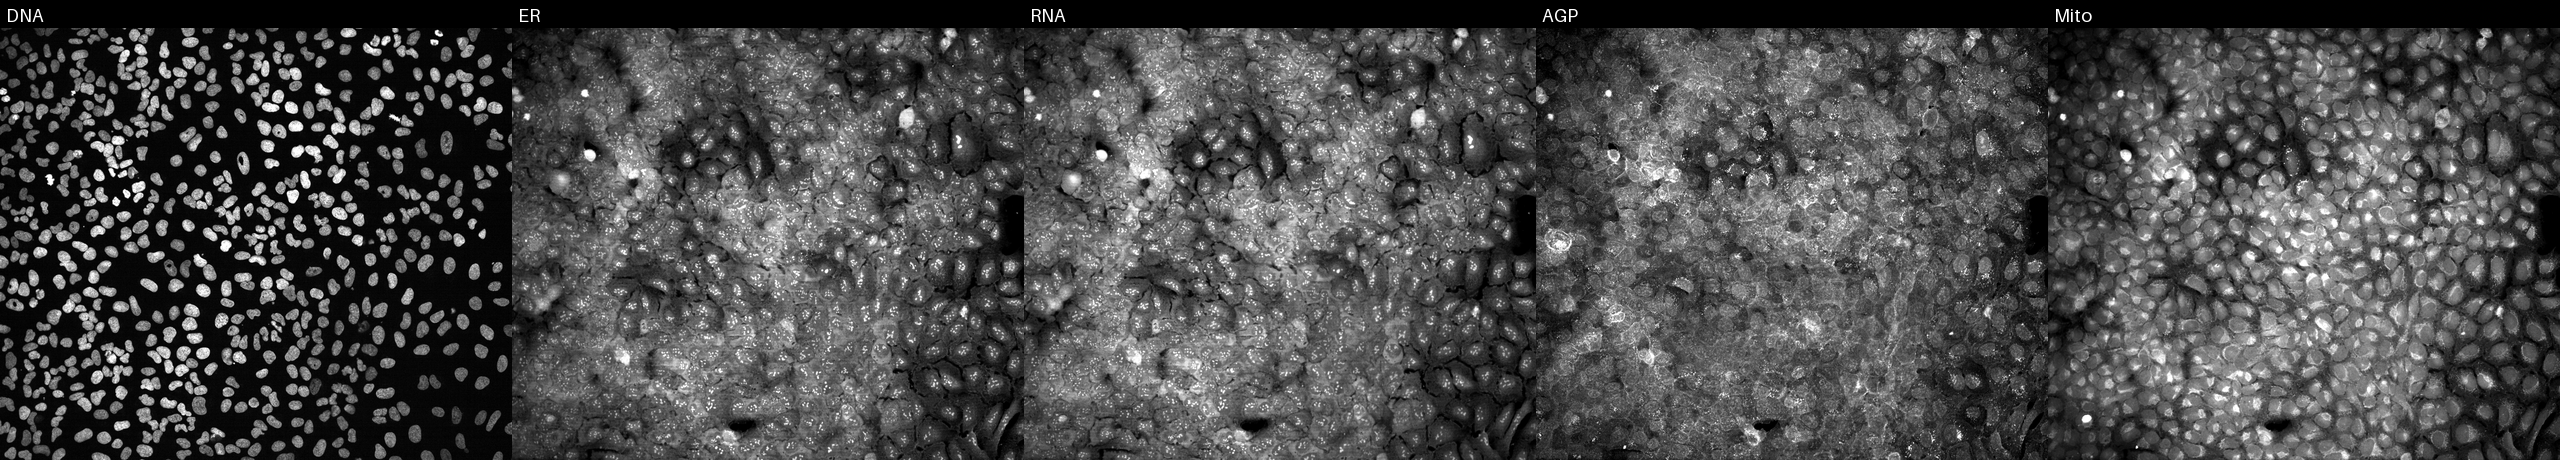
High-content fluorescence microscopy (Cell Painting). Cell line: U2OS. Perturbation: following CRISPR knockout of NAT2 (JUMP id JCP2022_804439). The five panels, left to right, show DNA (nuclei); ER (endoplasmic reticulum); RNA (nucleoli and cytoplasmic RNA); AGP (actin cytoskeleton, Golgi, and plasma membrane); Mito (mitochondria). Source 13, plate CP-CC9-R1-02, well J15.